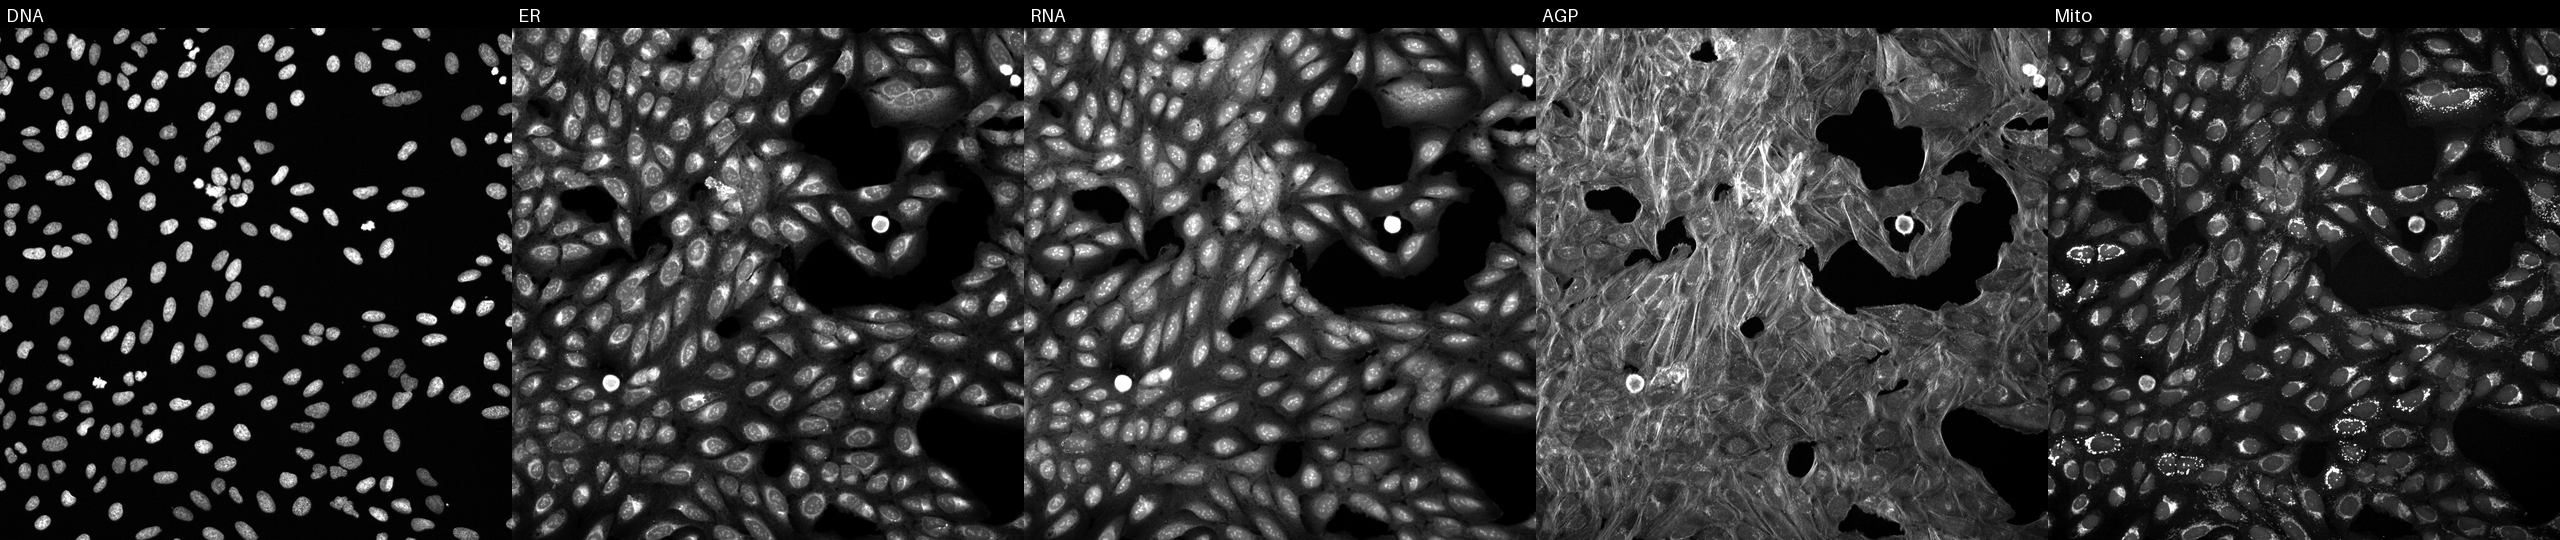
Channels (left→right): DNA, ER, RNA, AGP, and Mito. U2OS osteosarcoma cells perturbed with a small-molecule compound (InChIKey DDCIUFDLUIFXOR-UHFFFAOYSA-N) (JUMP id JCP2022_015169). Cell Painting assay, JUMP-CP dataset.